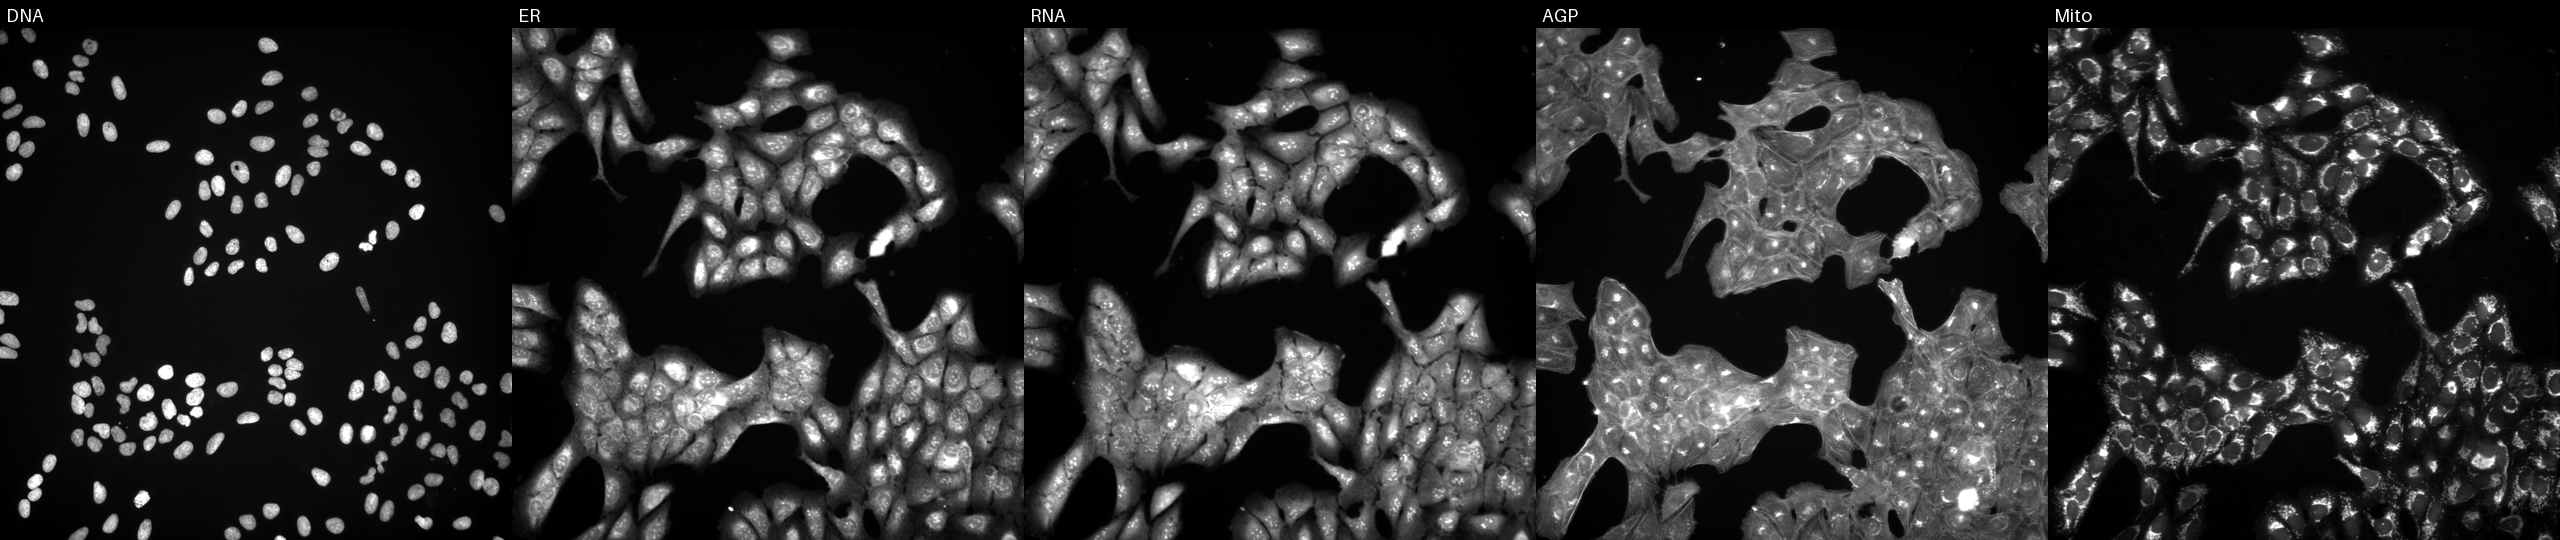
JUMP Cell Painting — TARGET2 plate. U2OS cells exposed to DMSO alone as a negative control (JUMP id JCP2022_033924). Channels (left→right): DNA, ER, RNA, AGP, and Mito.